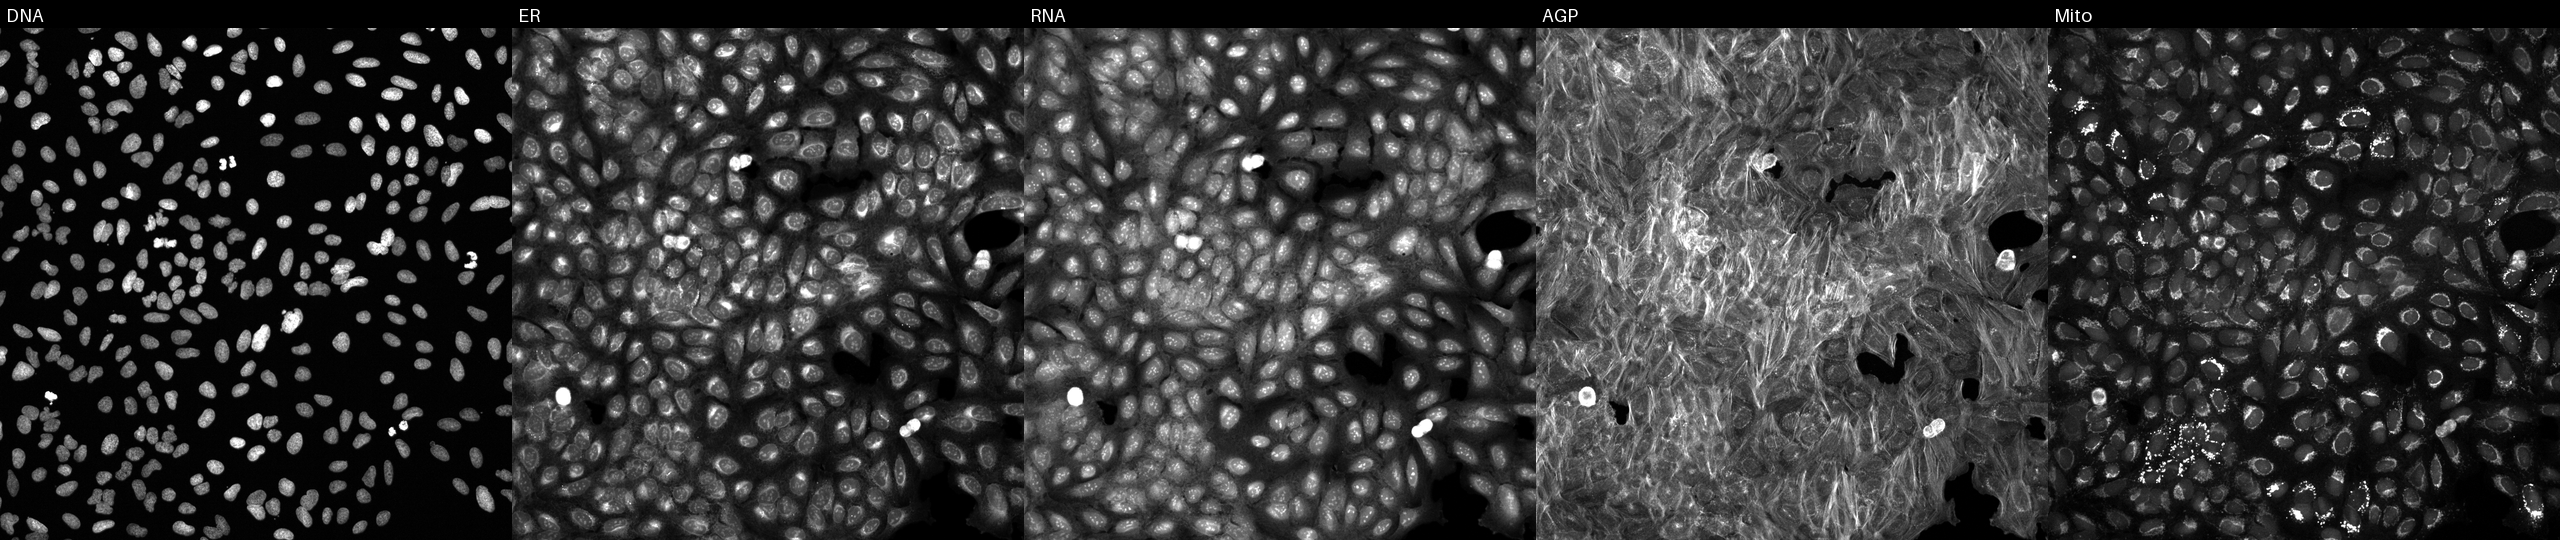
This image strip shows the five Cell Painting channels for a single field of U2OS cells exposed to a small-molecule compound (InChIKey RUAKBDMPEOVIDZ-UHFFFAOYSA-N) [SMILES: CC(C)NC(=O)N(Cc1ccc2c(c1)OCO2)Cc1cc(-c2ccc(F)cc2)on1]. From left to right: Hoechst 33342, concanavalin A, SYTO 14, phalloidin and WGA, MitoTracker. Source 6, plate 110000293082, well C18.